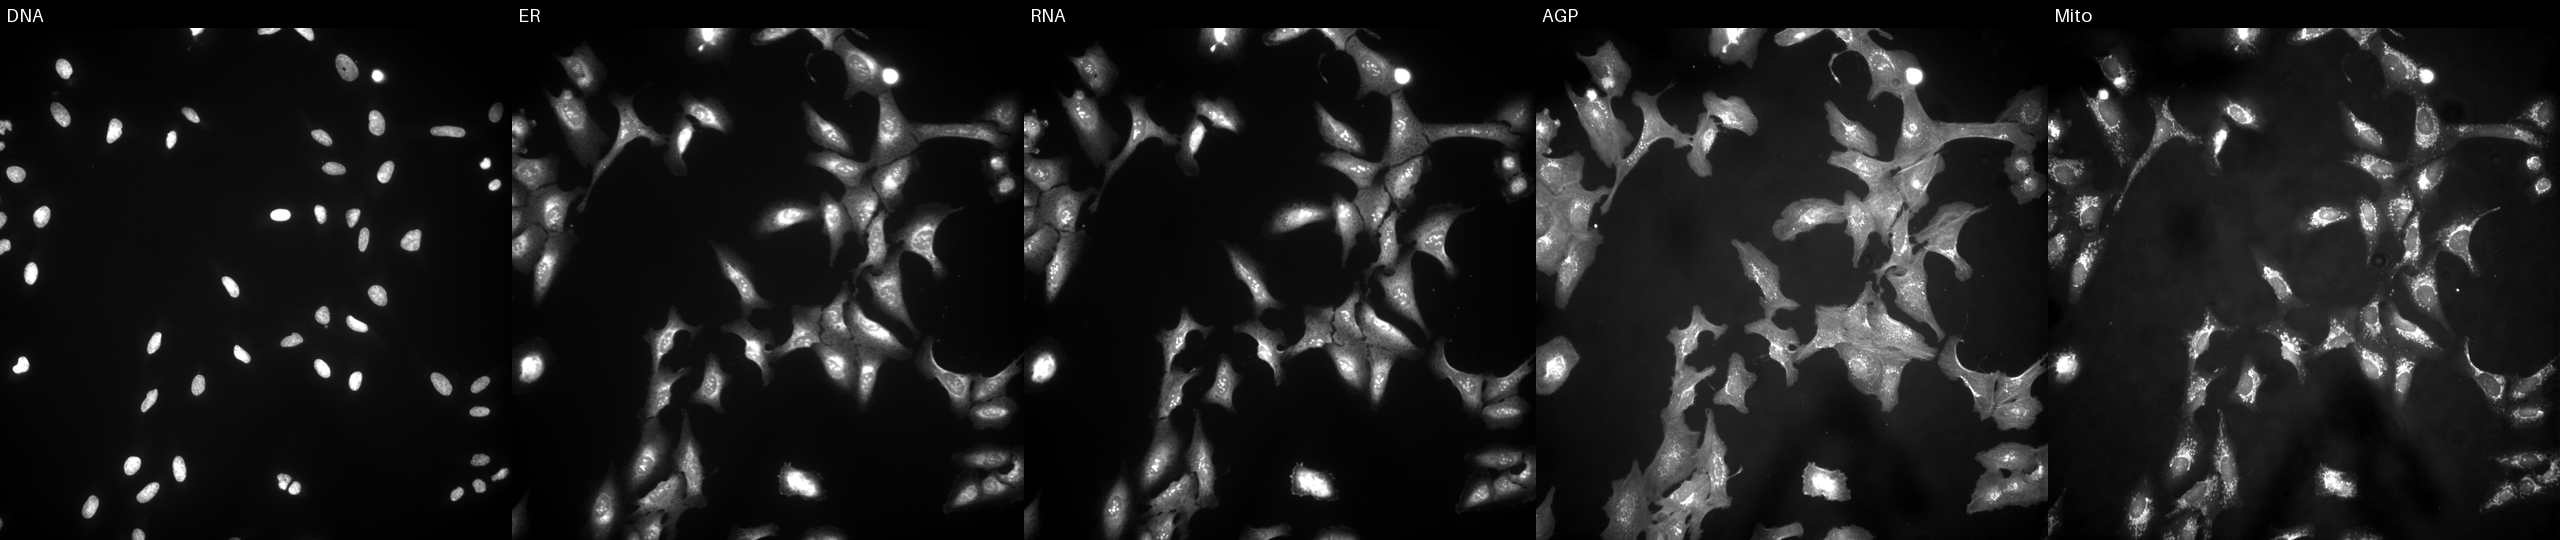
This image strip shows the five Cell Painting channels for a single field of U2OS cells overexpressing IFIT1 via ORF transduction (JUMP id JCP2022_906015). Channels (left→right): Hoechst 33342, concanavalin A, SYTO 14, phalloidin and WGA, MitoTracker. Source 4, plate BR00123506, well H13.